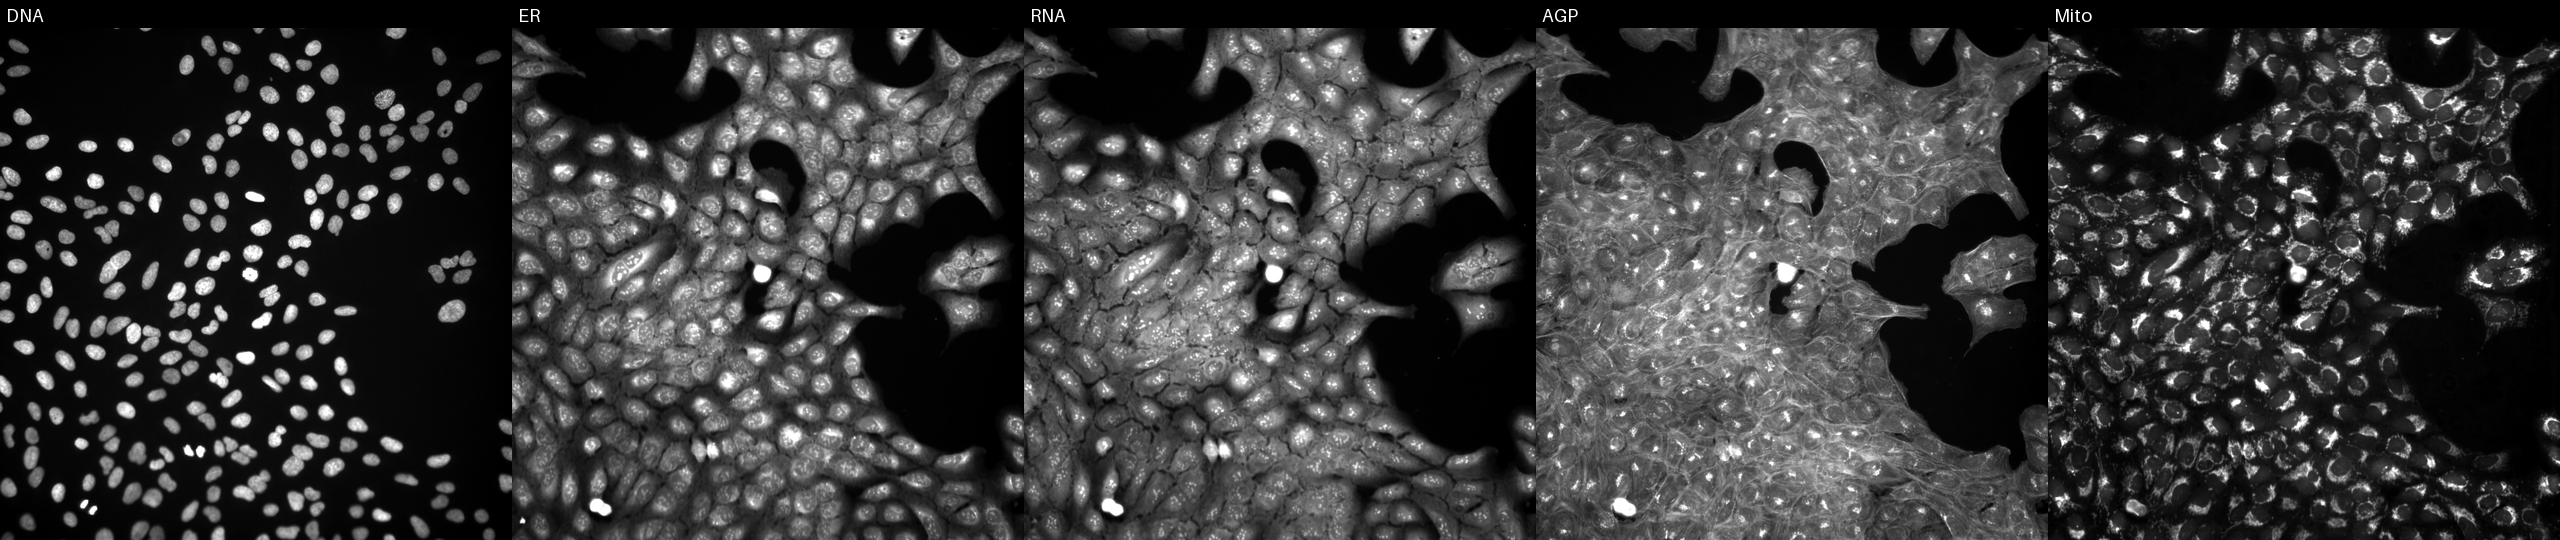
This image strip shows the five Cell Painting channels for a single field of U2OS cells perturbed with a small-molecule compound (InChIKey UPWGQKDVAURUGE-UHFFFAOYSA-N) (JUMP id JCP2022_090768). The five panels, left to right, show DNA, ER, RNA, AGP, and Mito.